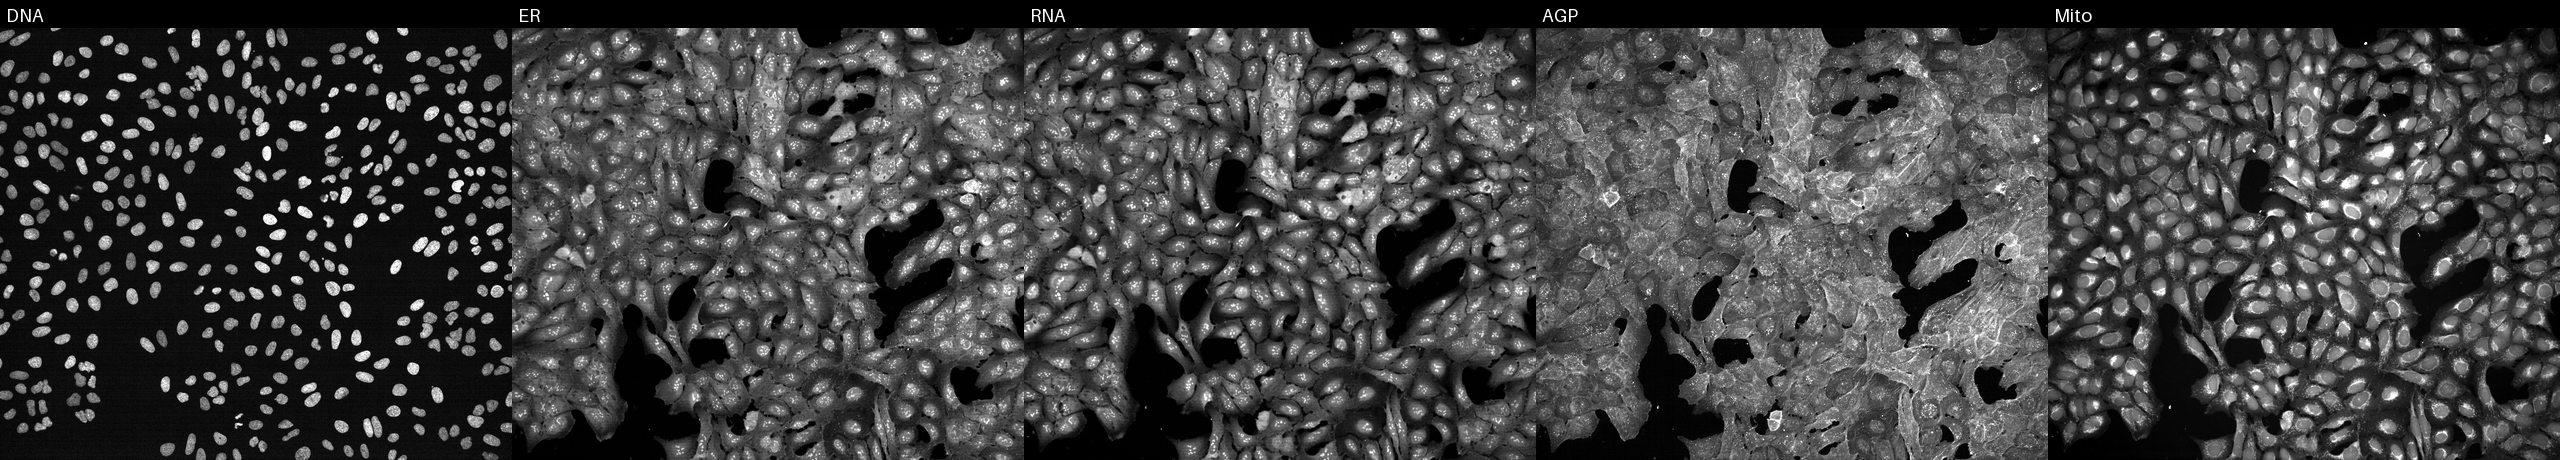
From left to right: Hoechst 33342, concanavalin A, SYTO 14, phalloidin and WGA, MitoTracker. U2OS osteosarcoma cells exposed to a small-molecule compound (InChIKey LPAHKJMGDSJDRG-UHFFFAOYSA-N) [SMILES: CCCCC(NC(=O)C(Cc1cn(C(=O)OC)c2ccccc12)NC(=O)C(CC(C)(C)C)NC(=O)N1C(C)CCCC1C)C(=O)O] (JUMP id JCP2022_050830). Cell Painting assay, JUMP-CP dataset. Source 7, plate CP2-SC1-25, well F09.